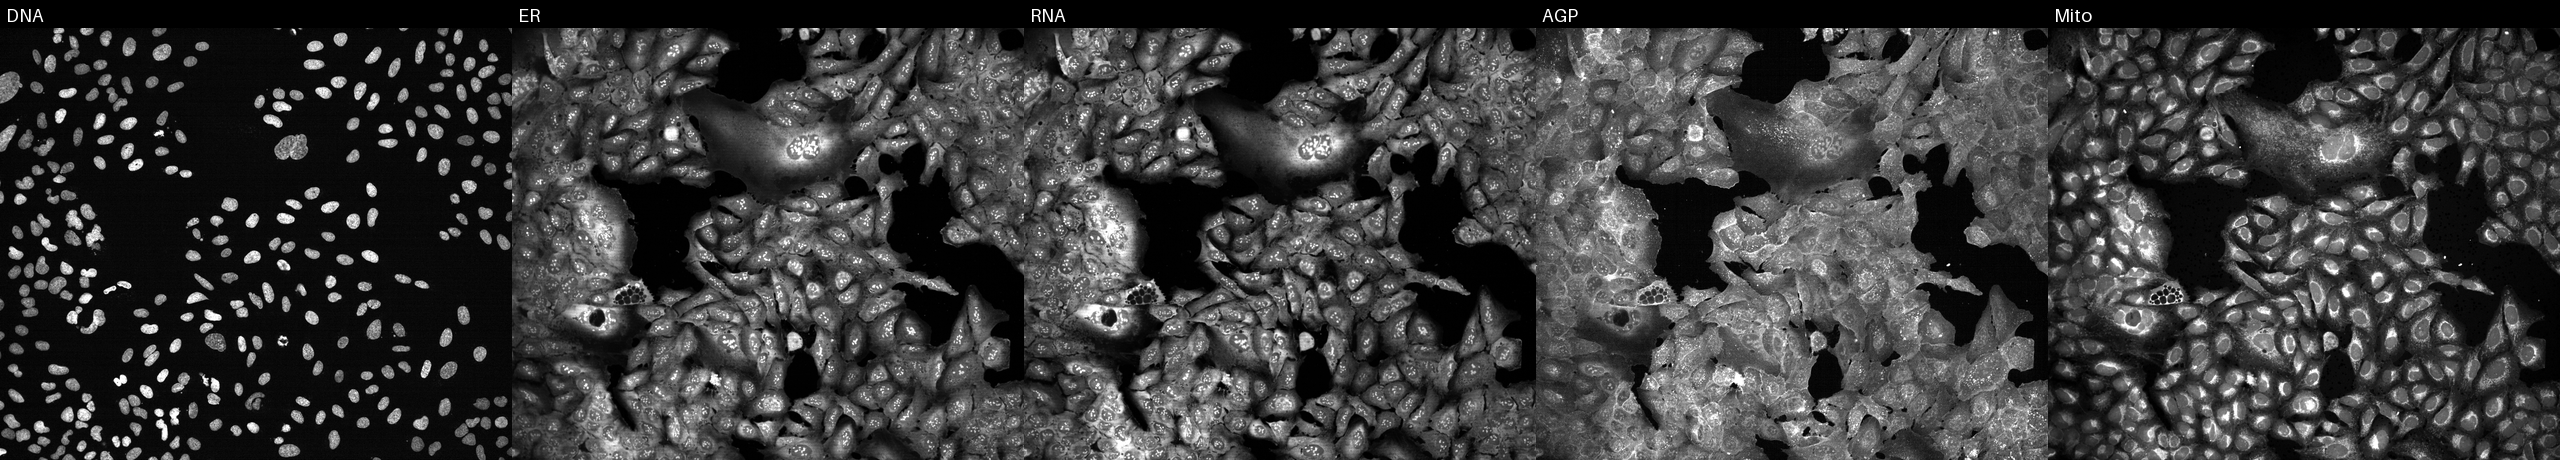
U2OS cells, Cell Painting assay, with PARP1 knocked out by CRISPR (JUMP id JCP2022_804923). Channels (left→right): DNA (nuclei); ER (endoplasmic reticulum); RNA (nucleoli and cytoplasmic RNA); AGP (actin cytoskeleton, Golgi, and plasma membrane); Mito (mitochondria). Each panel is percentile-stretched 16-bit fluorescence. Source 13, plate CP-CC9-R5-01, well D15.